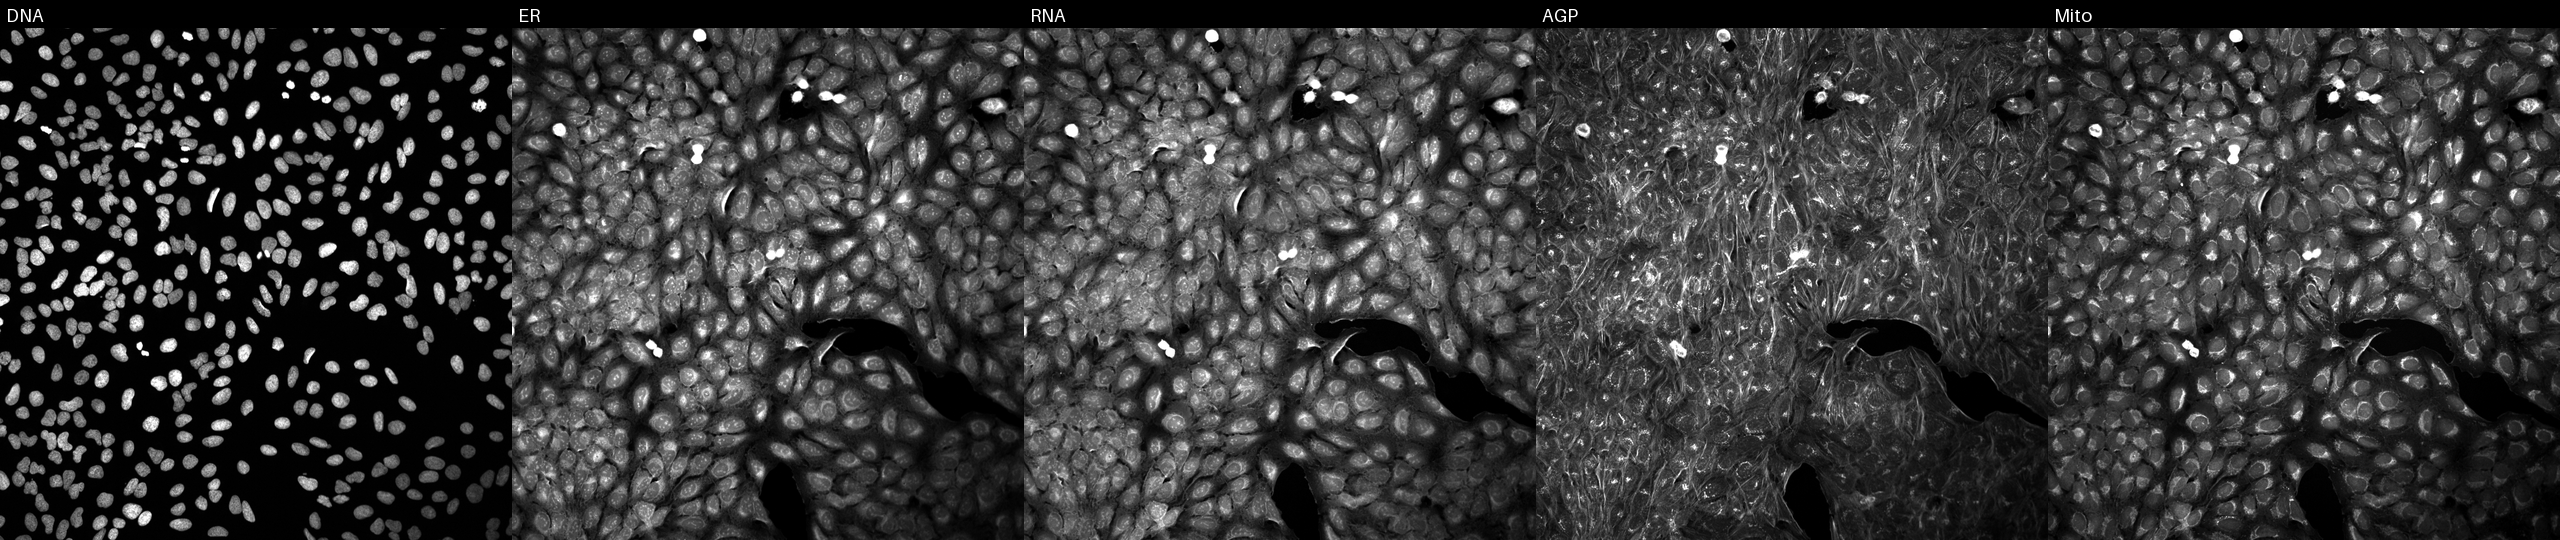
The five panels, left to right, show DNA (nuclei); ER (endoplasmic reticulum); RNA (nucleoli and cytoplasmic RNA); AGP (actin cytoskeleton, Golgi, and plasma membrane); Mito (mitochondria). U2OS osteosarcoma cells perturbed with a small-molecule compound (JUMP id JCP2022_085471). Cell Painting assay, JUMP-CP dataset. Source 5, plate APTJUM105, well P21.